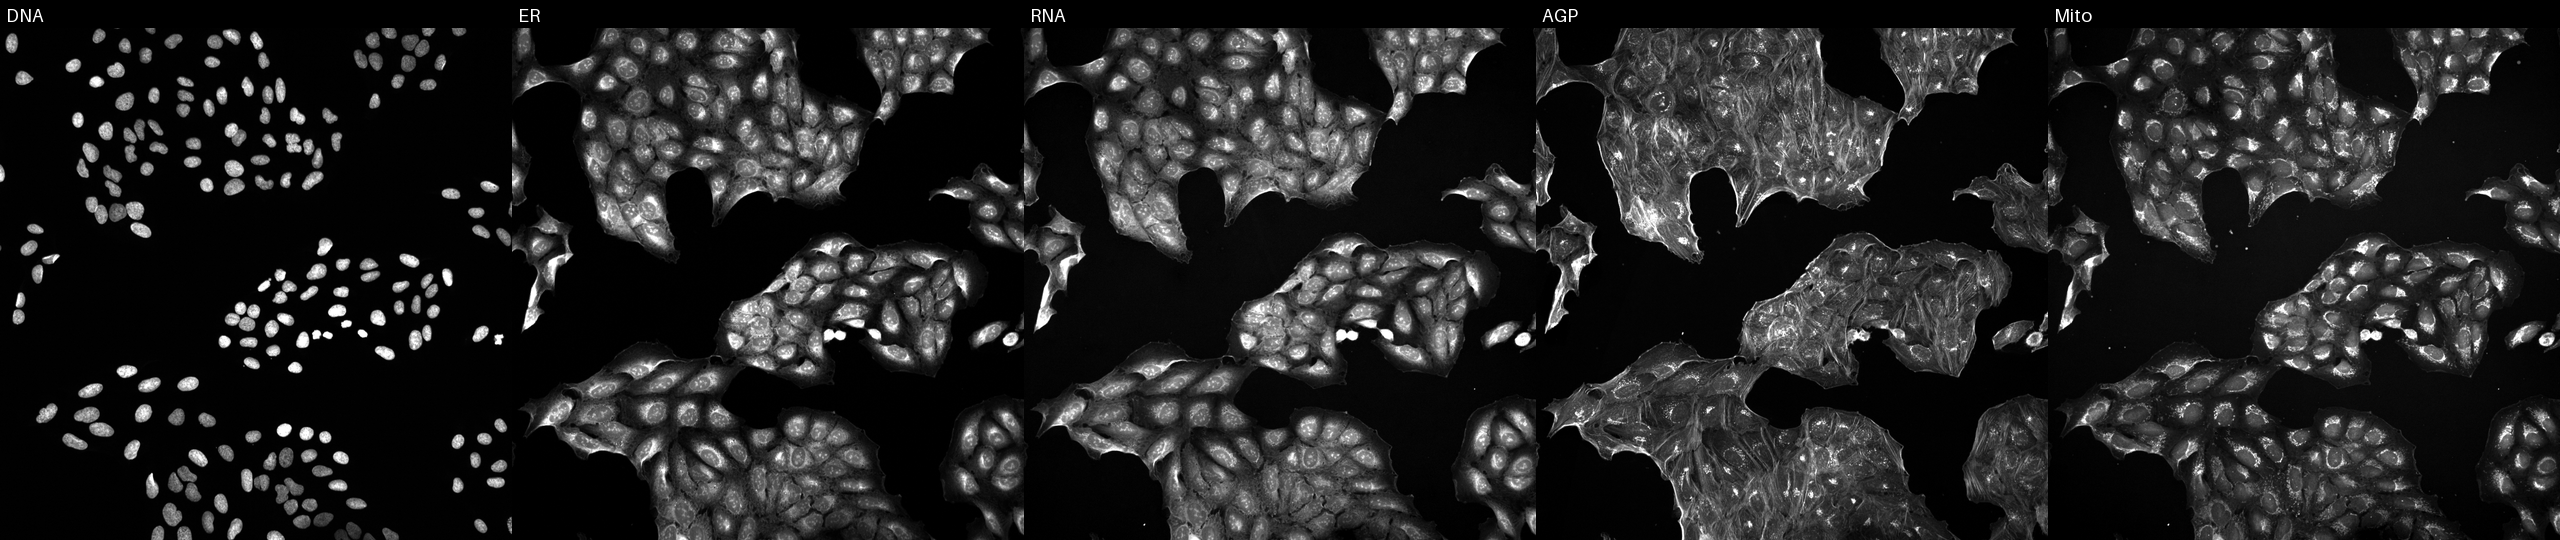
The five panels, left to right, show DNA, ER, RNA, AGP, and Mito. U2OS osteosarcoma cells perturbed with a small-molecule compound (InChIKey WLBUICQBNZXIDJ-UHFFFAOYSA-N) (JUMP id JCP2022_099471). Cell Painting assay, JUMP-CP dataset. Source 5, plate ACPJUM032, well A17.